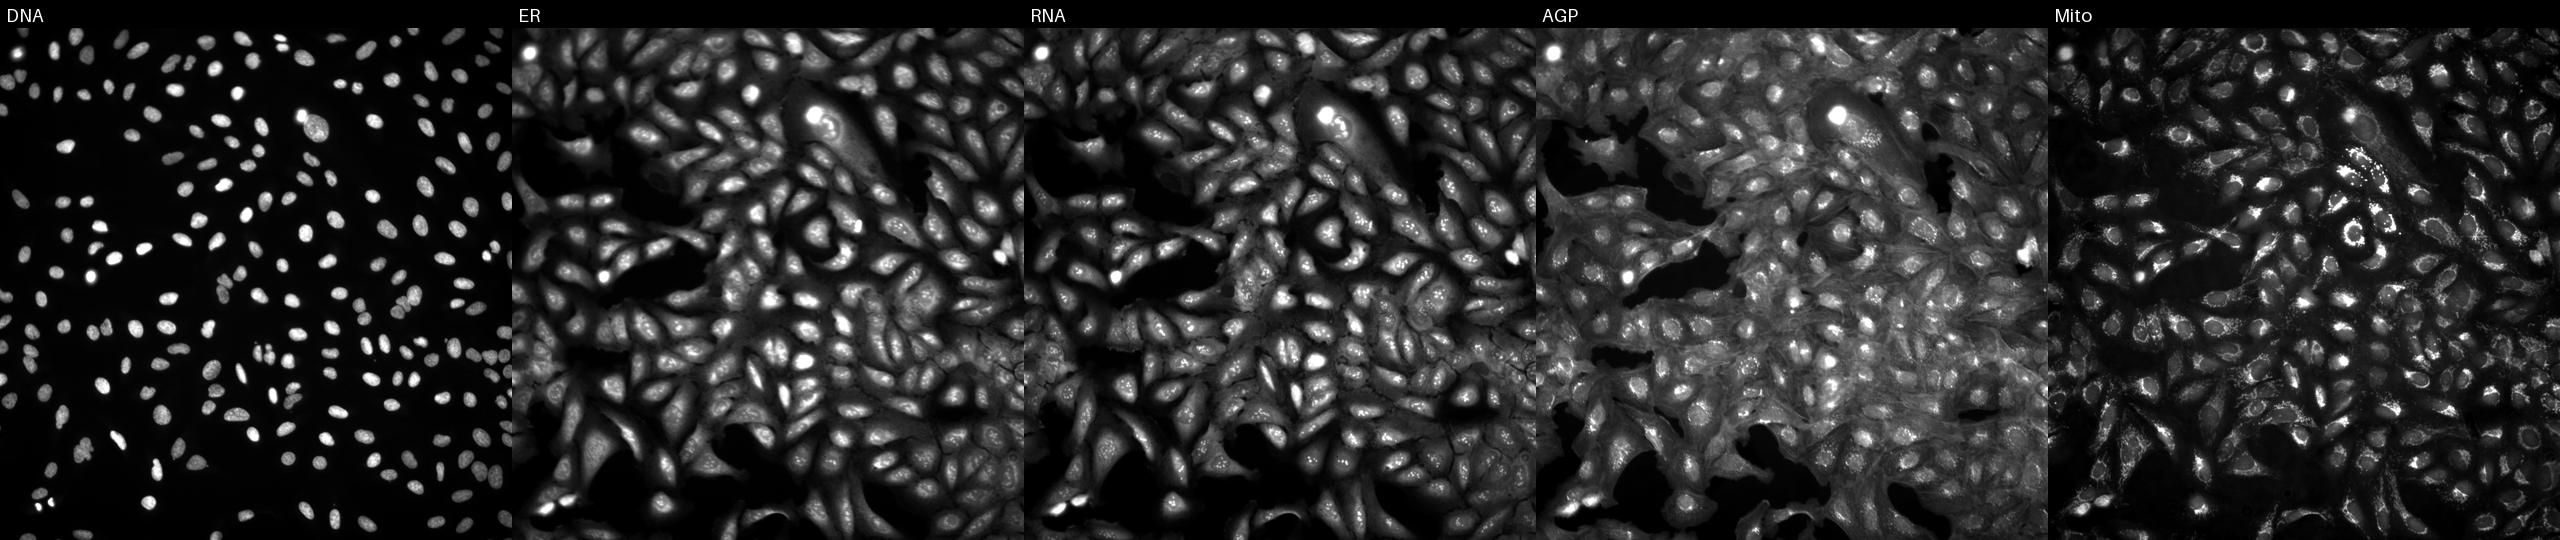
High-content fluorescence microscopy (Cell Painting). Cell line: U2OS. Perturbation: untreated (empty-well control) (JUMP id JCP2022_999999). The five panels, left to right, show Hoechst 33342, concanavalin A, SYTO 14, phalloidin and WGA, MitoTracker.